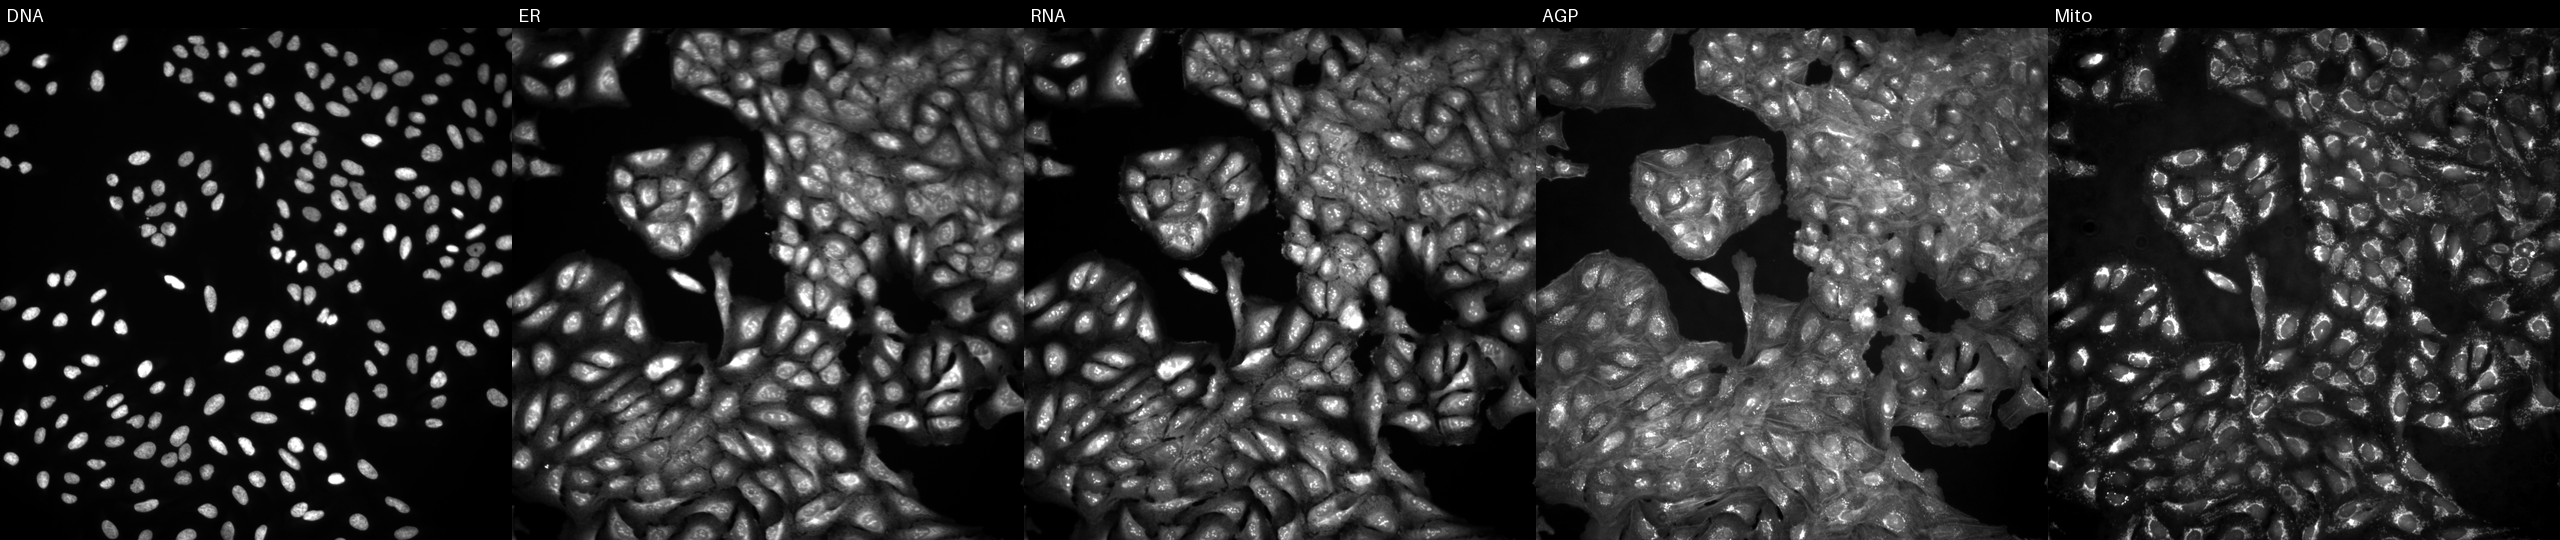
Channels (left→right): Hoechst 33342, concanavalin A, SYTO 14, phalloidin and WGA, MitoTracker. U2OS osteosarcoma cells in an empty control well (no perturbation) (JUMP id JCP2022_999999). Cell Painting assay, JUMP-CP dataset.